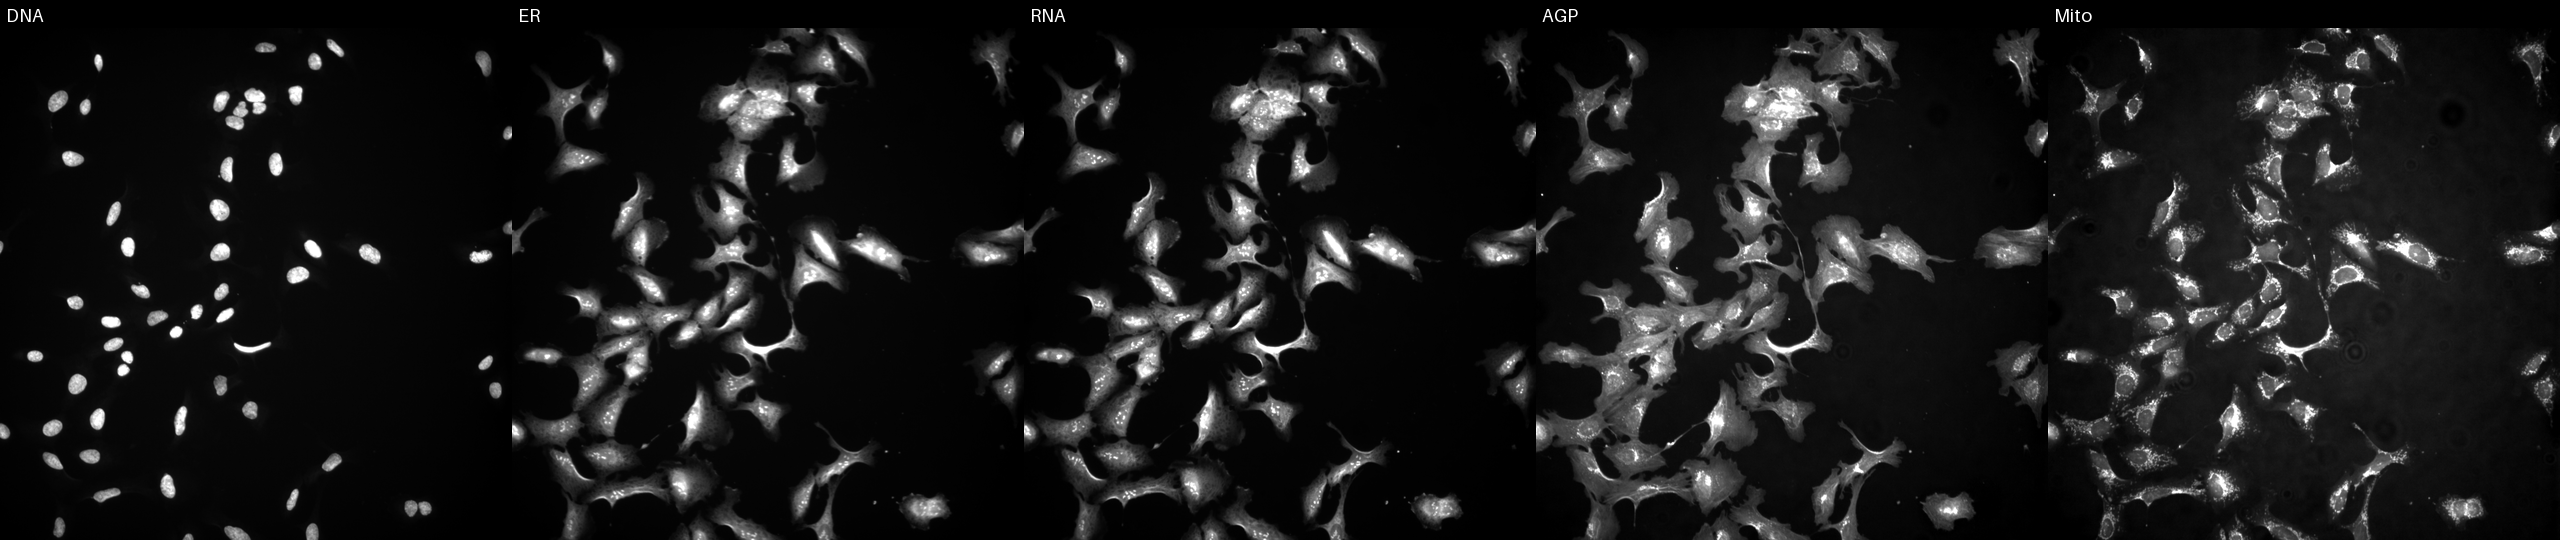
JUMP Cell Painting — ORF plate. U2OS cells transduced with an ORF construct for ZNF366 (JUMP id JCP2022_909103). Channels (left→right): DNA (nuclei); ER (endoplasmic reticulum); RNA (nucleoli and cytoplasmic RNA); AGP (actin cytoskeleton, Golgi, and plasma membrane); Mito (mitochondria). Source 4, plate BR00117035, well N01.